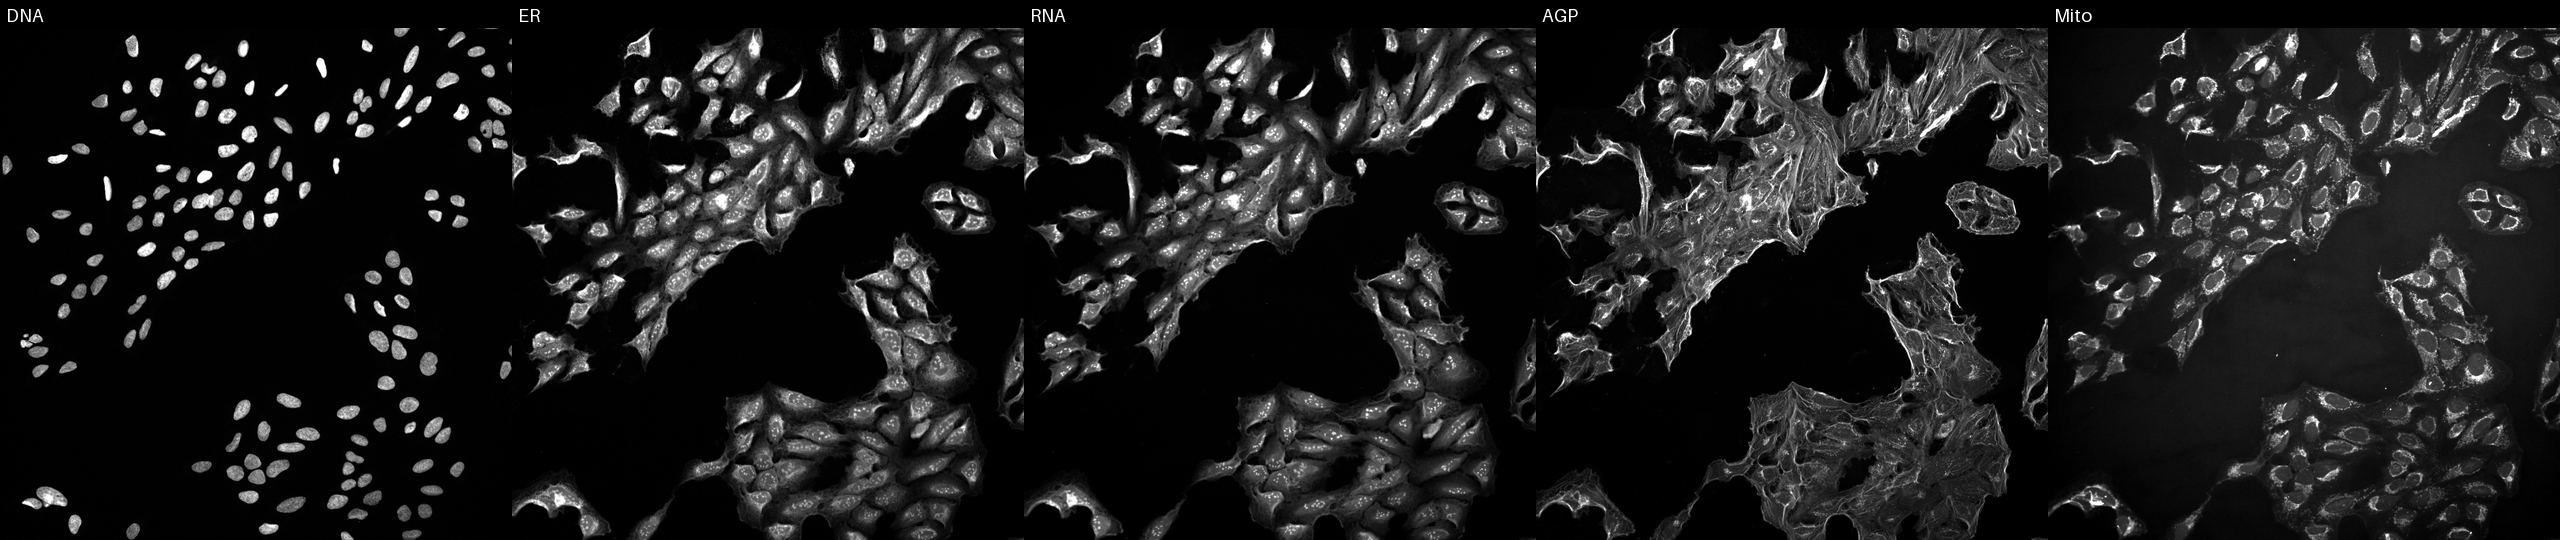
This image strip shows the five Cell Painting channels for a single field of U2OS cells treated with dexamethasone (positive-control compound) (JUMP id JCP2022_025848). Channels (left→right): Hoechst 33342, concanavalin A, SYTO 14, phalloidin and WGA, MitoTracker.